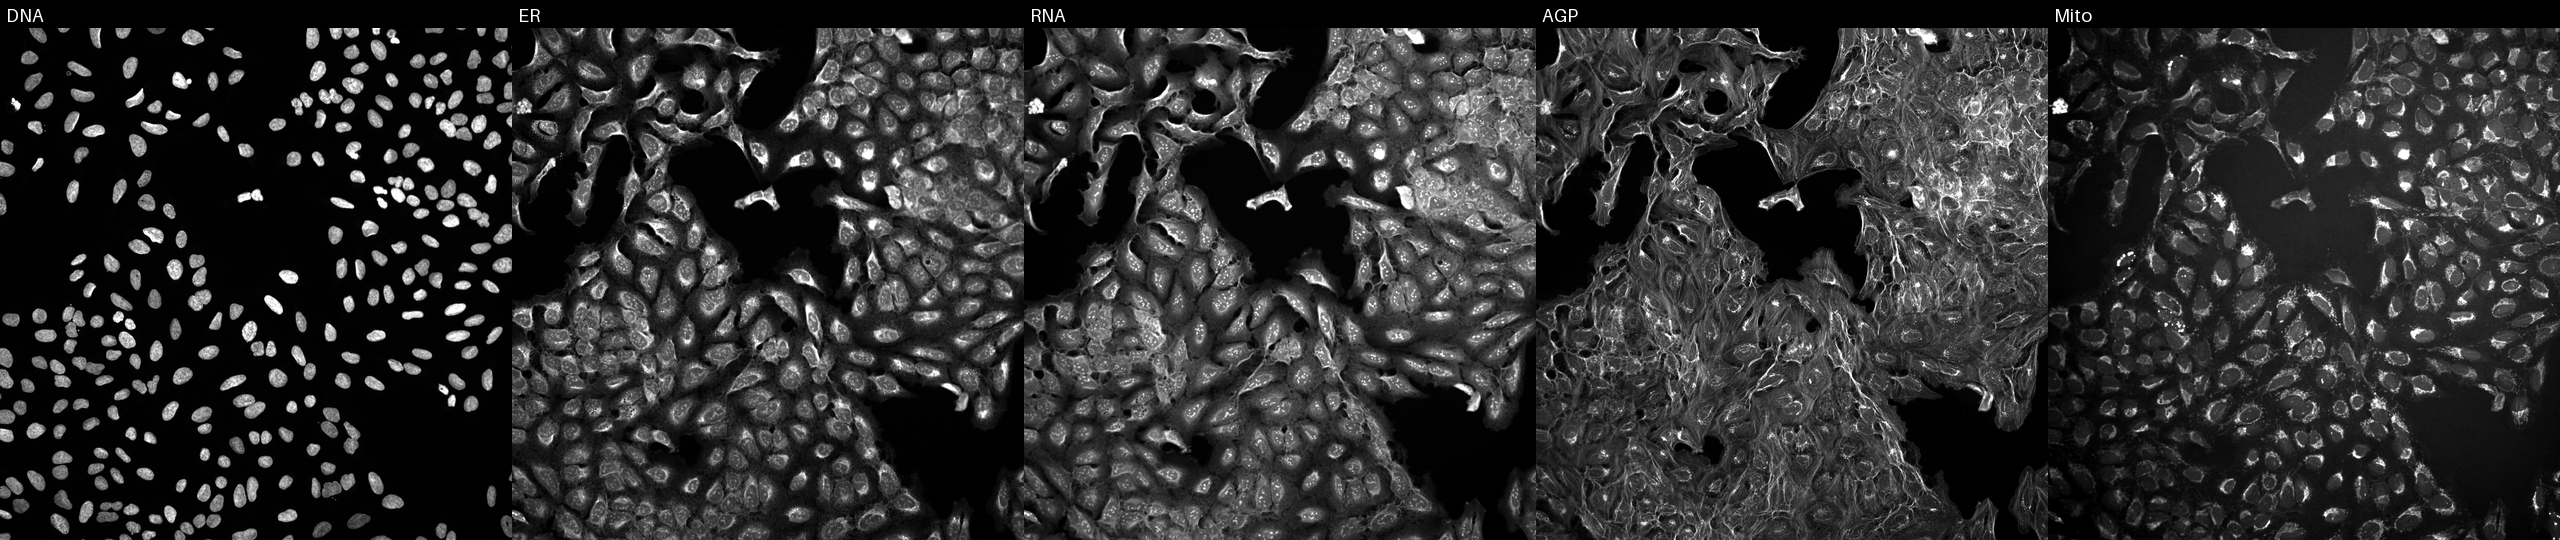
U2OS cells, Cell Painting assay, perturbed with a small-molecule compound (InChIKey QQZSLKZTZZKMOQ-UHFFFAOYSA-N). Channels (left→right): DNA, ER, RNA, AGP, and Mito. Each panel is percentile-stretched 16-bit fluorescence. Source 10, plate Dest210531-152324, well M06.